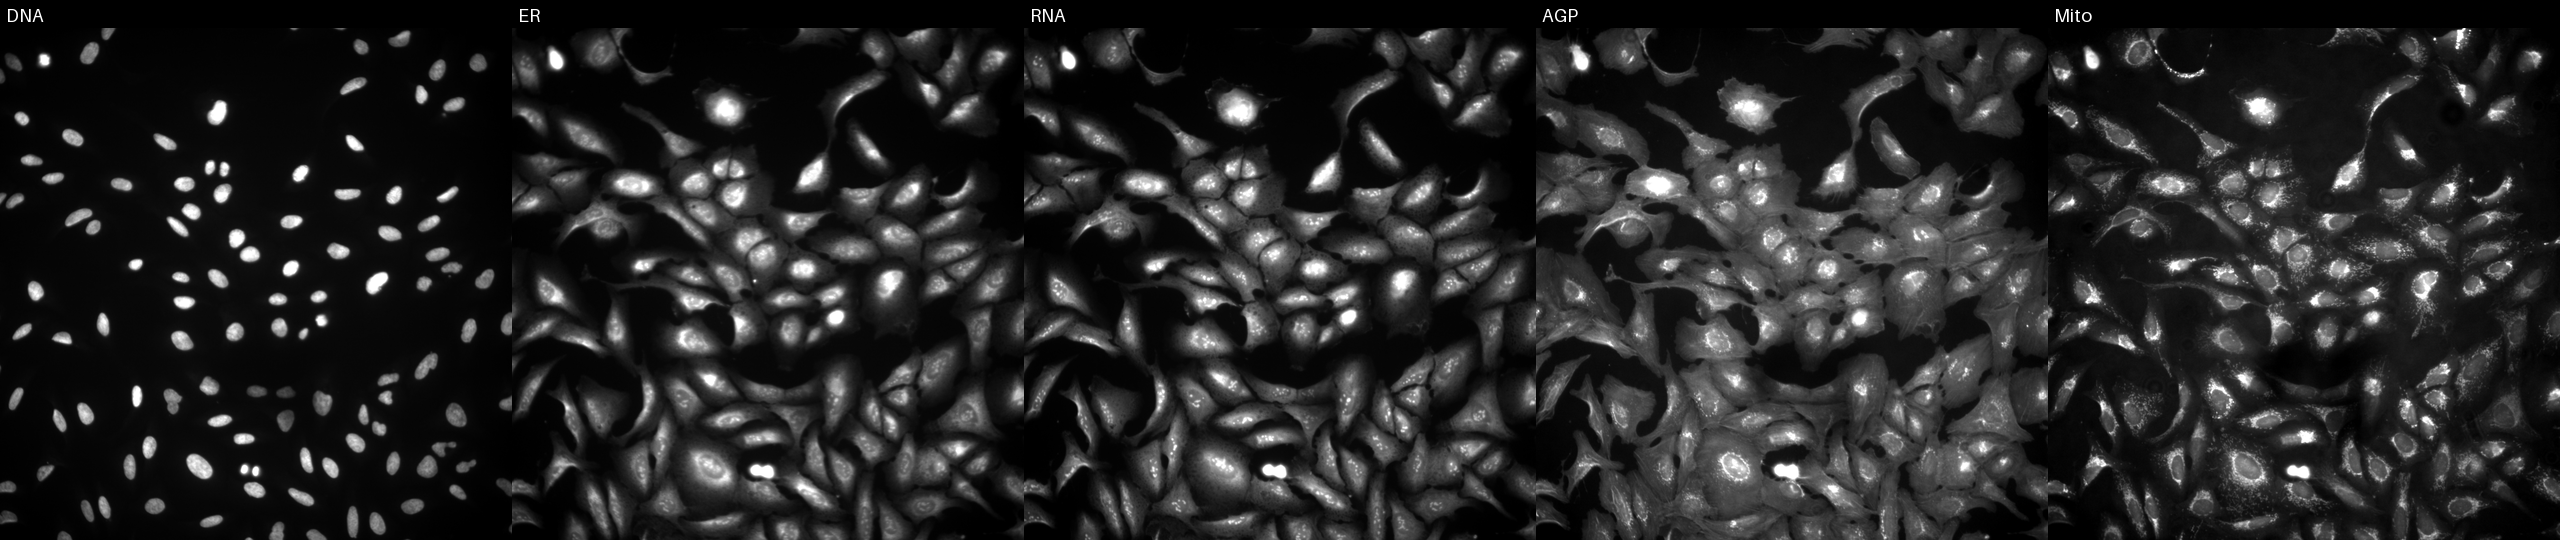
U2OS cells, Cell Painting assay, with TMEM39A overexpressed (ORF). Panels show, left to right, Hoechst 33342, concanavalin A, SYTO 14, phalloidin and WGA, MitoTracker. Each panel is percentile-stretched 16-bit fluorescence. Source 4, plate BR00124790, well D07.